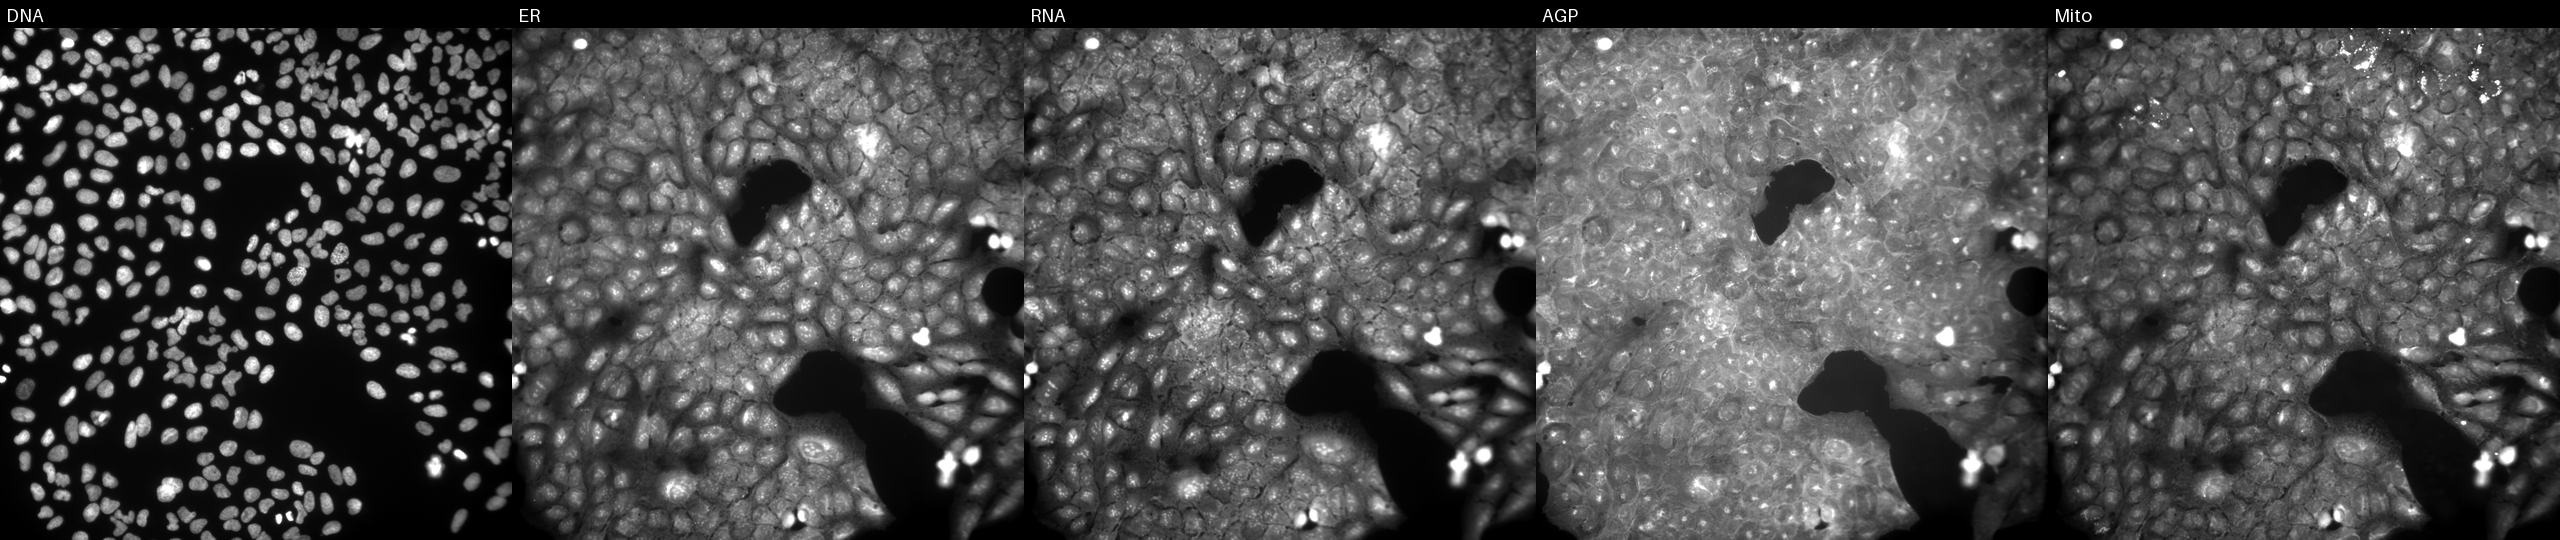
The five panels, left to right, show DNA, ER, RNA, AGP, and Mito. U2OS osteosarcoma cells perturbed with a small-molecule compound (InChIKey ZBXYRTPFEXLFNO-UHFFFAOYSA-N) [SMILES: CCOC(=O)c1c(NC(=O)Cc2ccccc2)sc2c1CCC2]. Cell Painting assay, JUMP-CP dataset. Source 9, plate GR00003382, well N44.